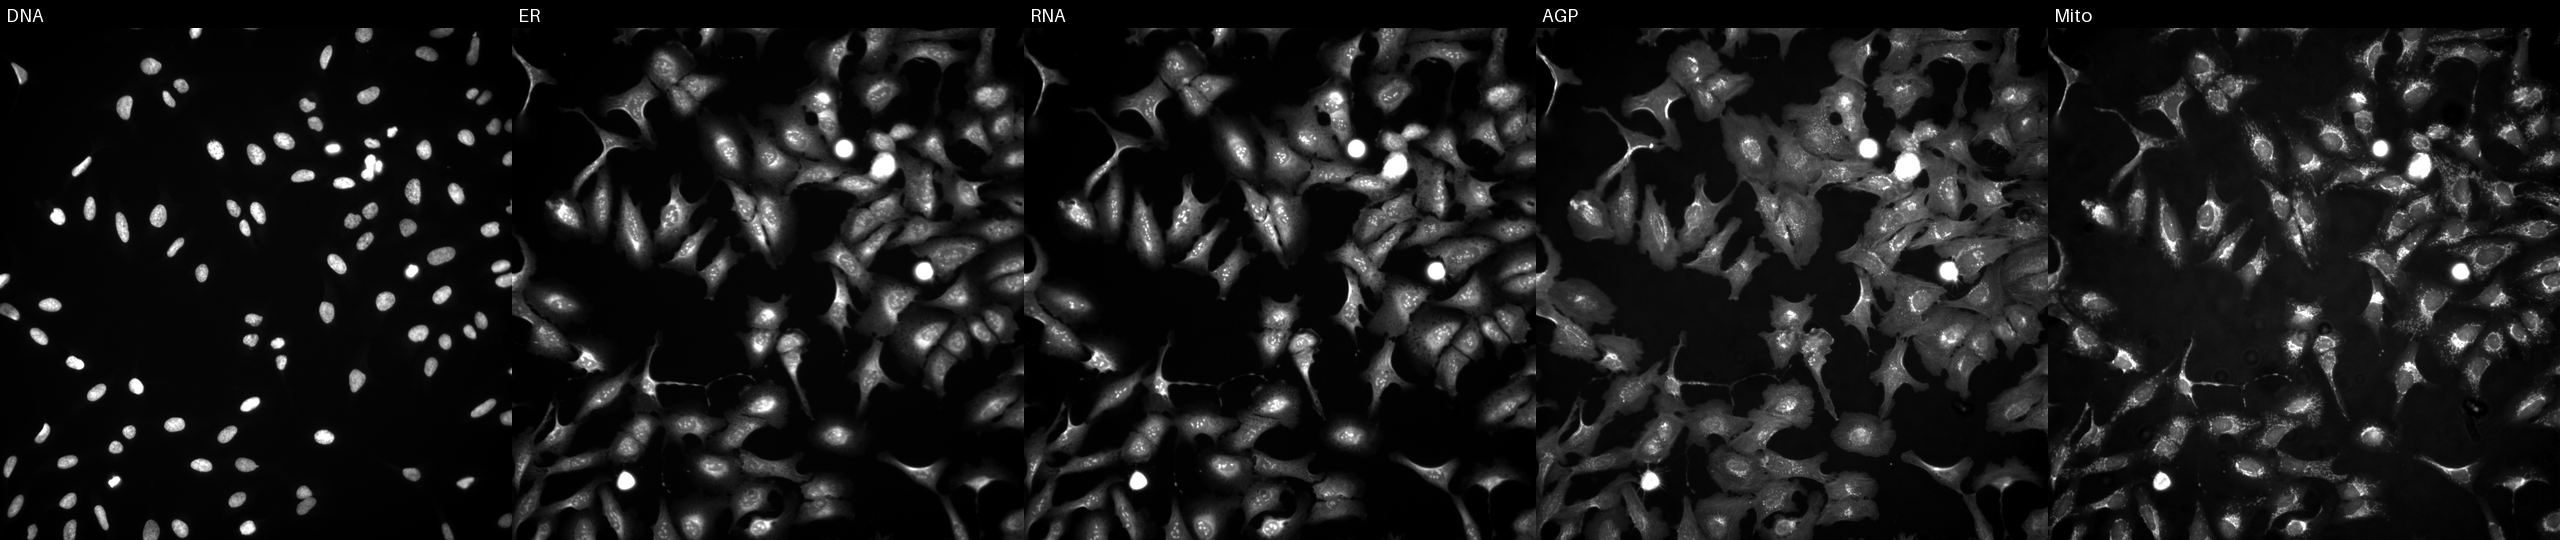
U2OS cells, Cell Painting assay, with SPRTN overexpressed (ORF) (JUMP id JCP2022_911896). Panels show, left to right, DNA (nuclei); ER (endoplasmic reticulum); RNA (nucleoli and cytoplasmic RNA); AGP (actin cytoskeleton, Golgi, and plasma membrane); Mito (mitochondria). Each panel is percentile-stretched 16-bit fluorescence. Source 4, plate BR00124787, well N20.